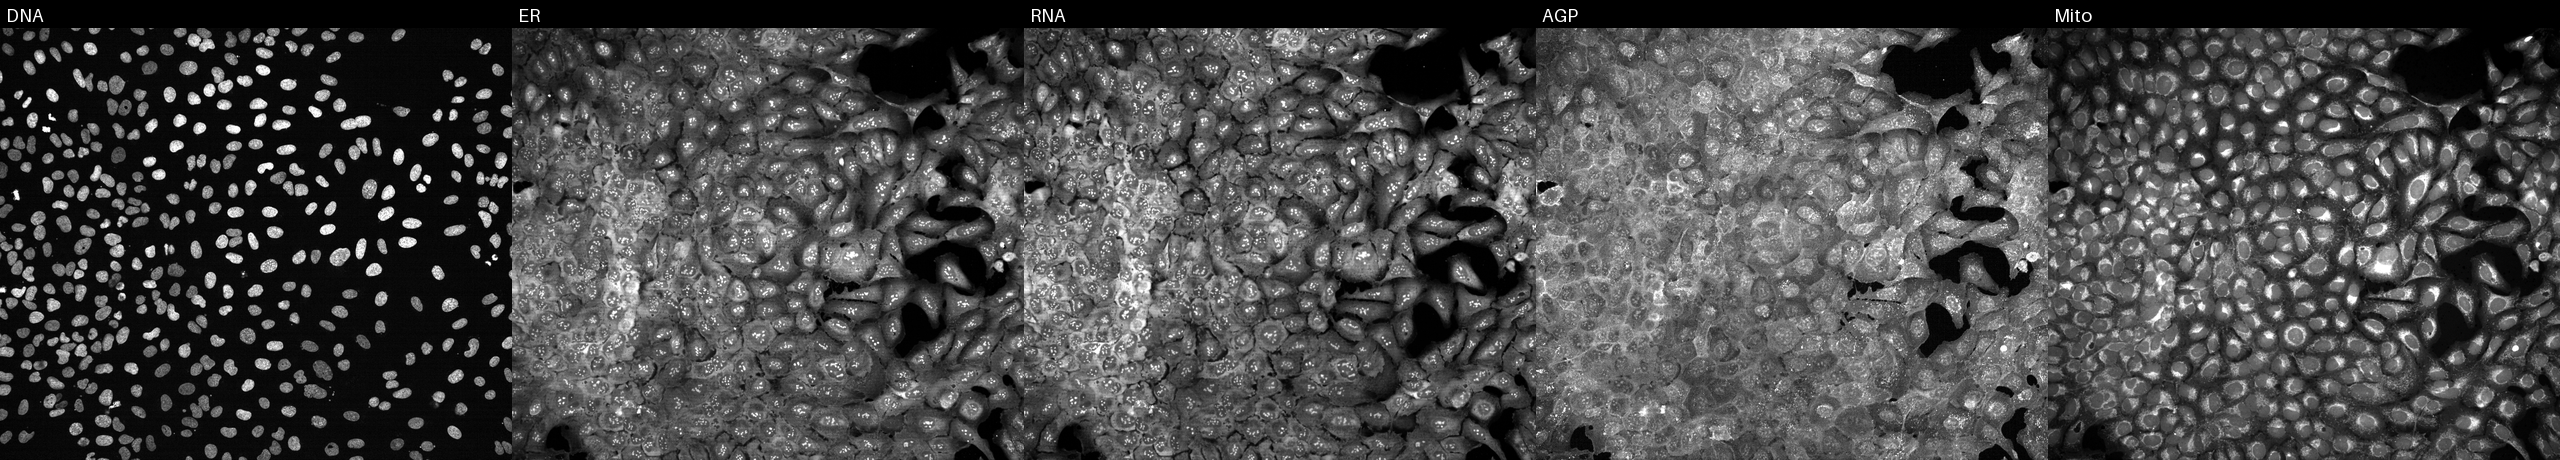
This image strip shows the five Cell Painting channels for a single field of U2OS cells with DHX30 knocked out by CRISPR (JUMP id JCP2022_801800). From left to right: DNA (nuclei); ER (endoplasmic reticulum); RNA (nucleoli and cytoplasmic RNA); AGP (actin cytoskeleton, Golgi, and plasma membrane); Mito (mitochondria).